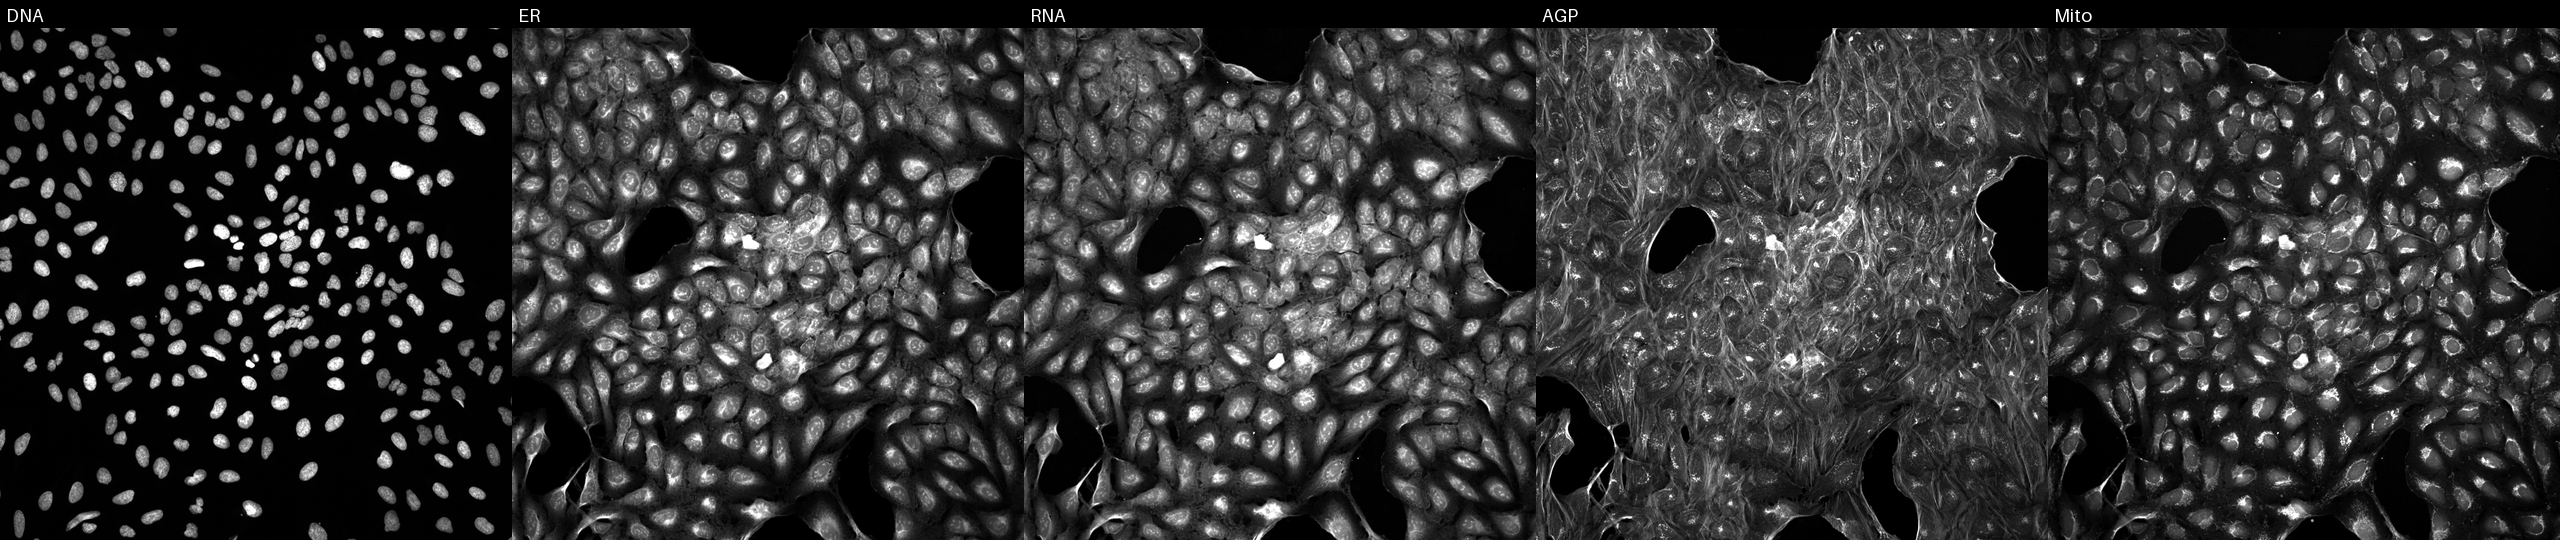
JUMP Cell Painting — TARGET2 plate. U2OS cells exposed to a small-molecule compound (InChIKey HBUBKKRHXORPQB-UHFFFAOYSA-N). The five panels, left to right, show DNA, ER, RNA, AGP, and Mito. Source 5, plate ACPJUM032, well I23.